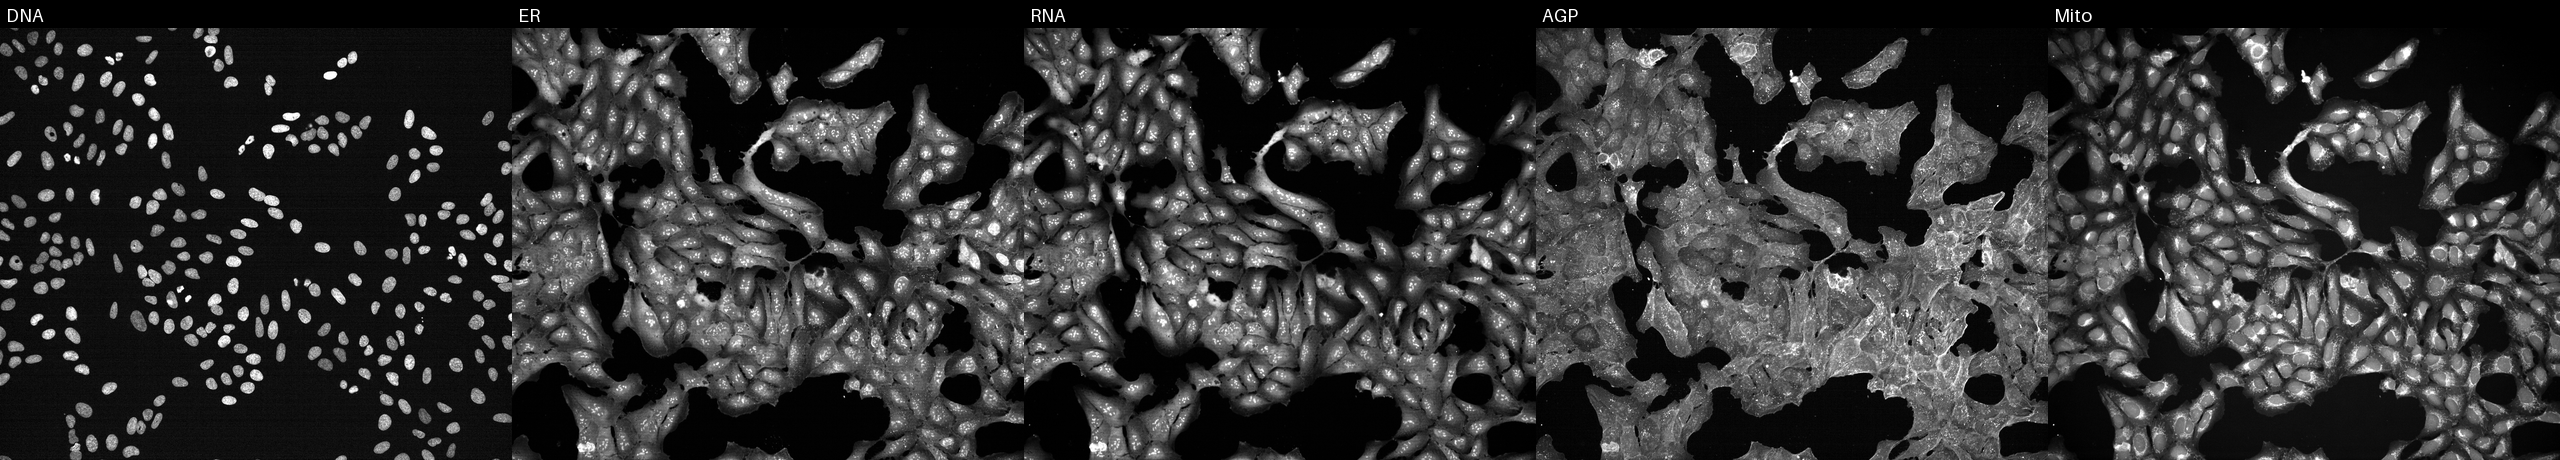
This image strip shows the five Cell Painting channels for a single field of U2OS cells treated with quinidine (positive-control compound). From left to right: Hoechst 33342, concanavalin A, SYTO 14, phalloidin and WGA, MitoTracker. Source 7, plate CP2-SC1-25, well H12.